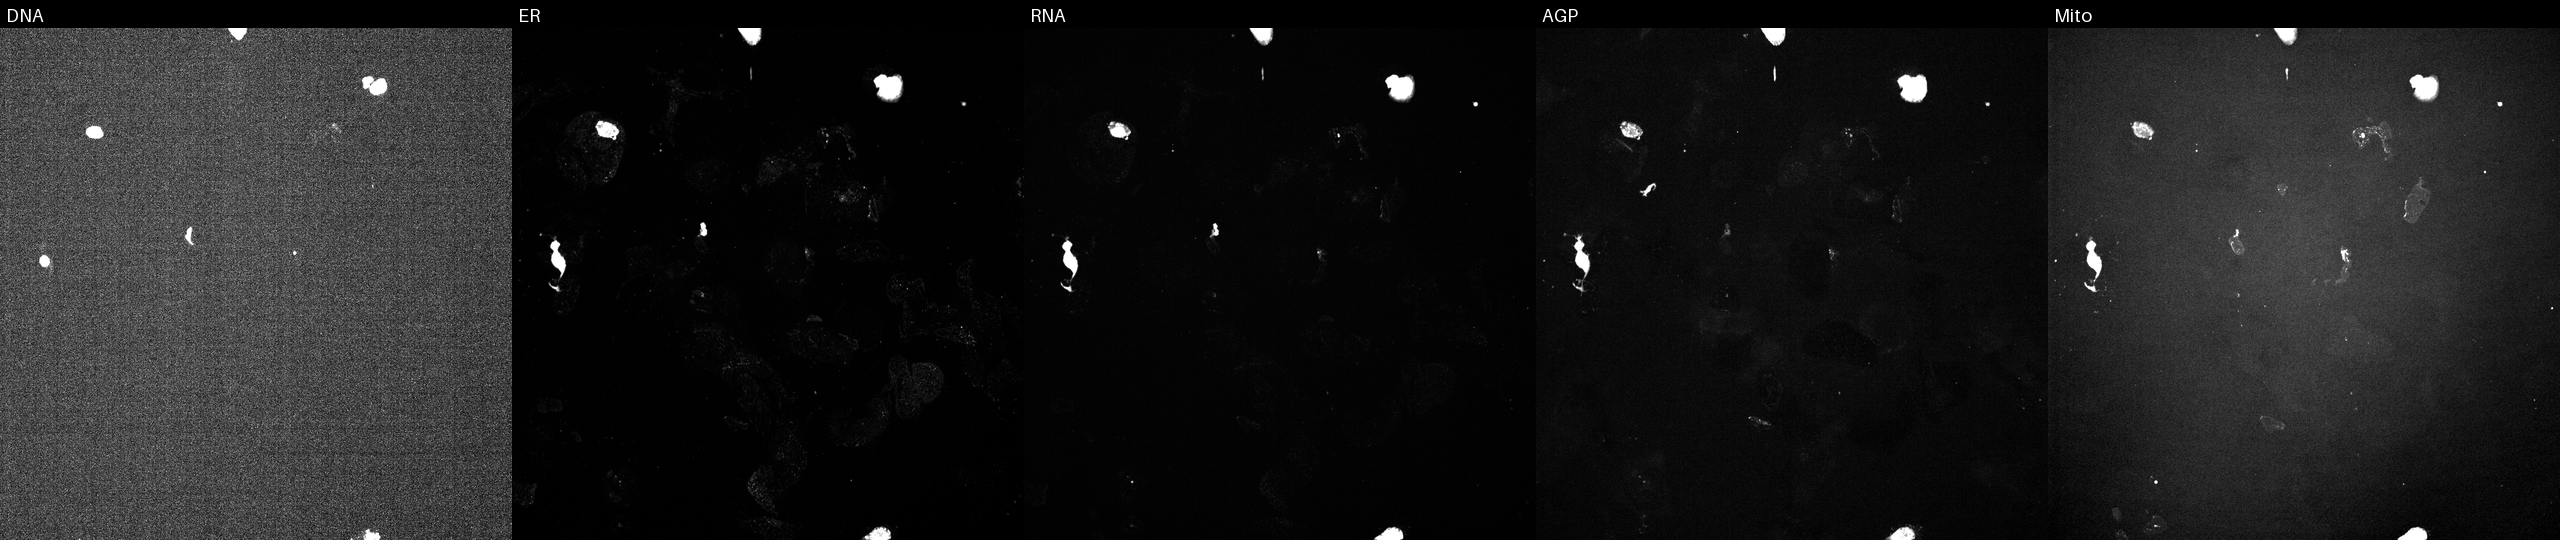
Panels show, left to right, DNA (nuclei); ER (endoplasmic reticulum); RNA (nucleoli and cytoplasmic RNA); AGP (actin cytoskeleton, Golgi, and plasma membrane); Mito (mitochondria). U2OS osteosarcoma cells exposed to a small-molecule compound (JUMP id JCP2022_030049). Cell Painting assay, JUMP-CP dataset.